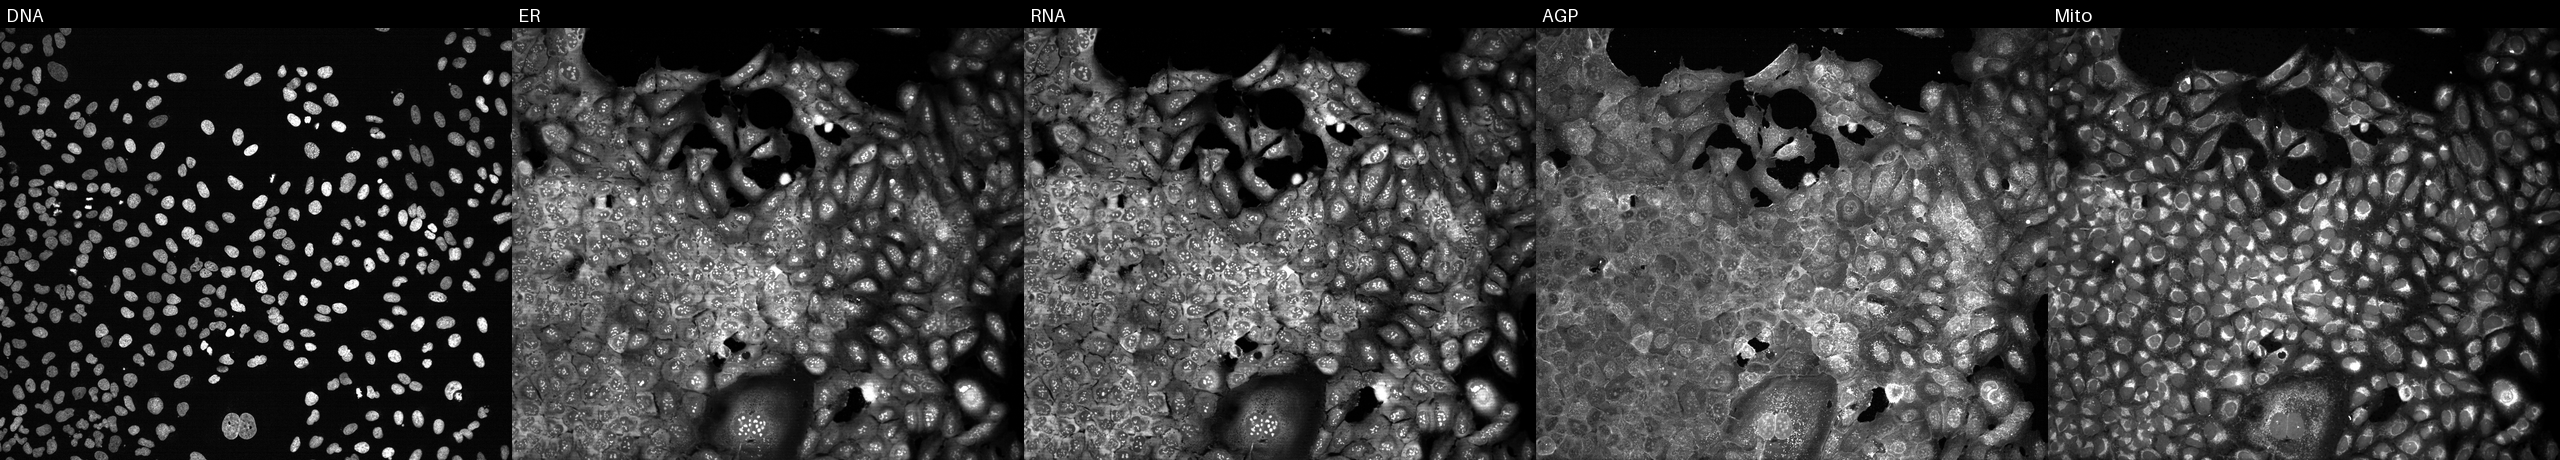
Channels (left→right): Hoechst 33342, concanavalin A, SYTO 14, phalloidin and WGA, MitoTracker. U2OS osteosarcoma cells following CRISPR knockout of AREG. Cell Painting assay, JUMP-CP dataset. Source 13, plate CP-CC9-R5-01, well B04.